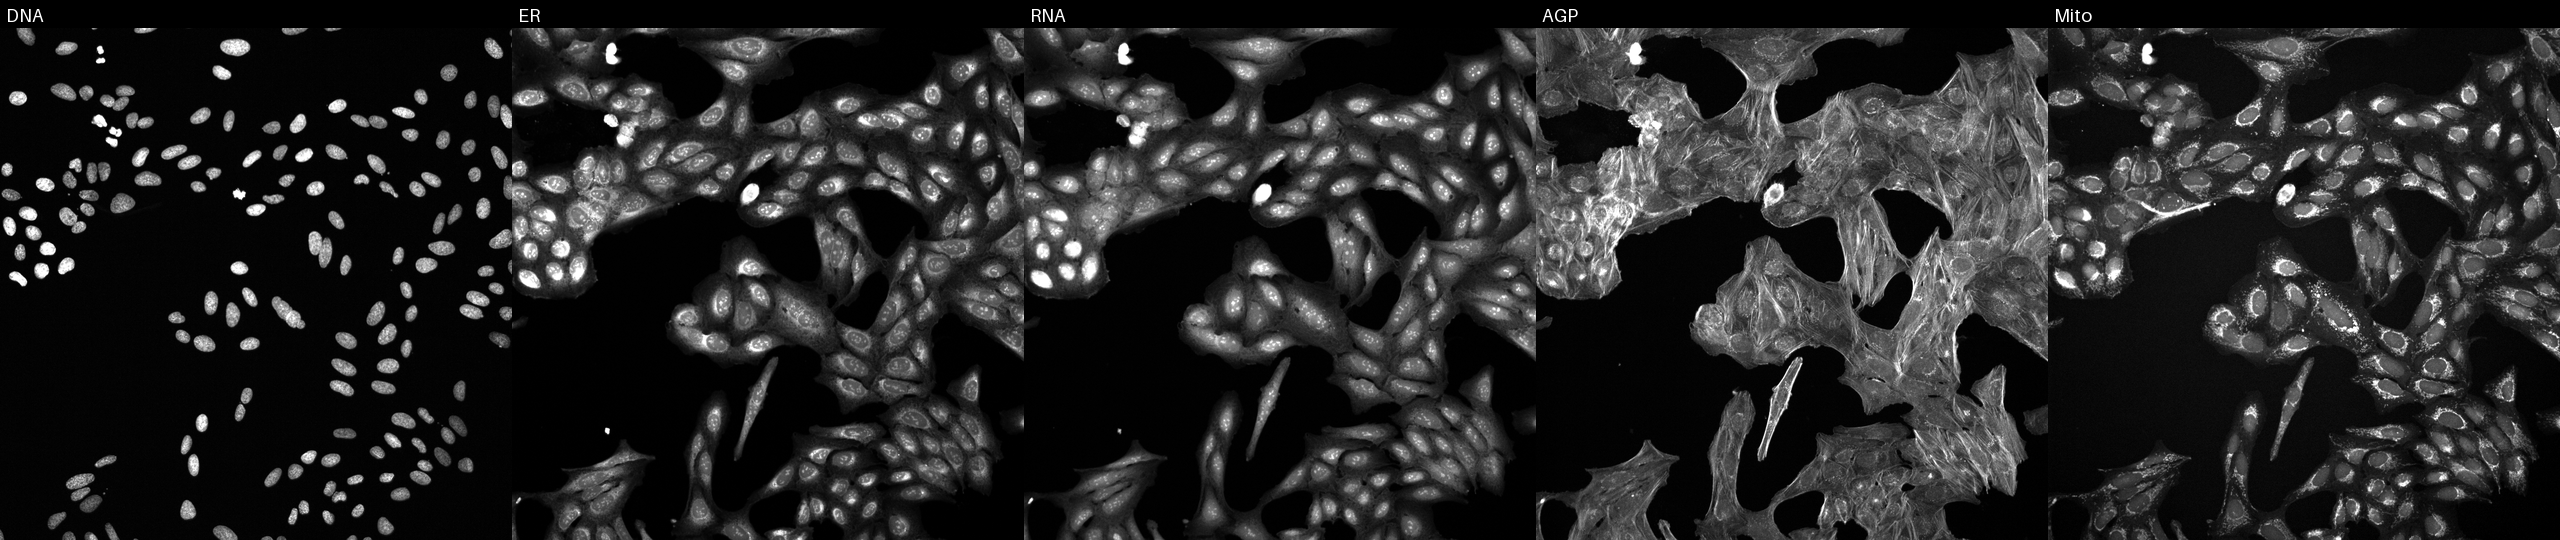
Five-channel Cell Painting image of U2OS cells treated with dexamethasone (positive-control compound) (JUMP id JCP2022_025848). Channels (left→right): DNA, ER, RNA, AGP, and Mito. Source 6, plate 110000293093, well K02.